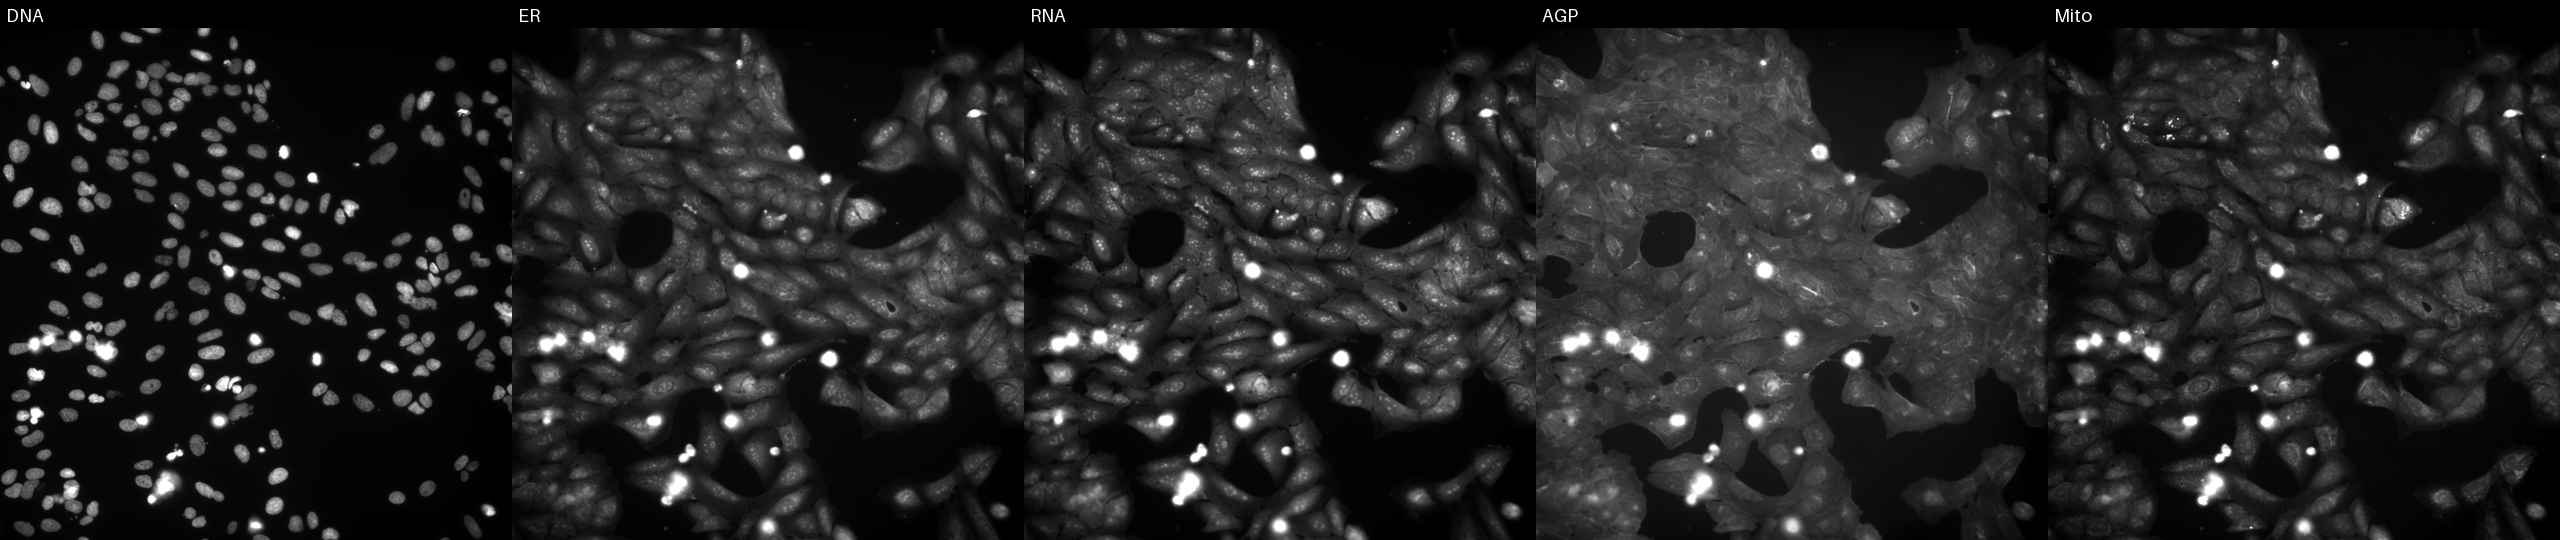
Five-channel Cell Painting image of U2OS cells exposed to a small-molecule compound (InChIKey USWHKLQXSJCKDL-UHFFFAOYSA-N). Channels (left→right): DNA (nuclei); ER (endoplasmic reticulum); RNA (nucleoli and cytoplasmic RNA); AGP (actin cytoskeleton, Golgi, and plasma membrane); Mito (mitochondria). Source 9, plate GR00003381, well AA17.